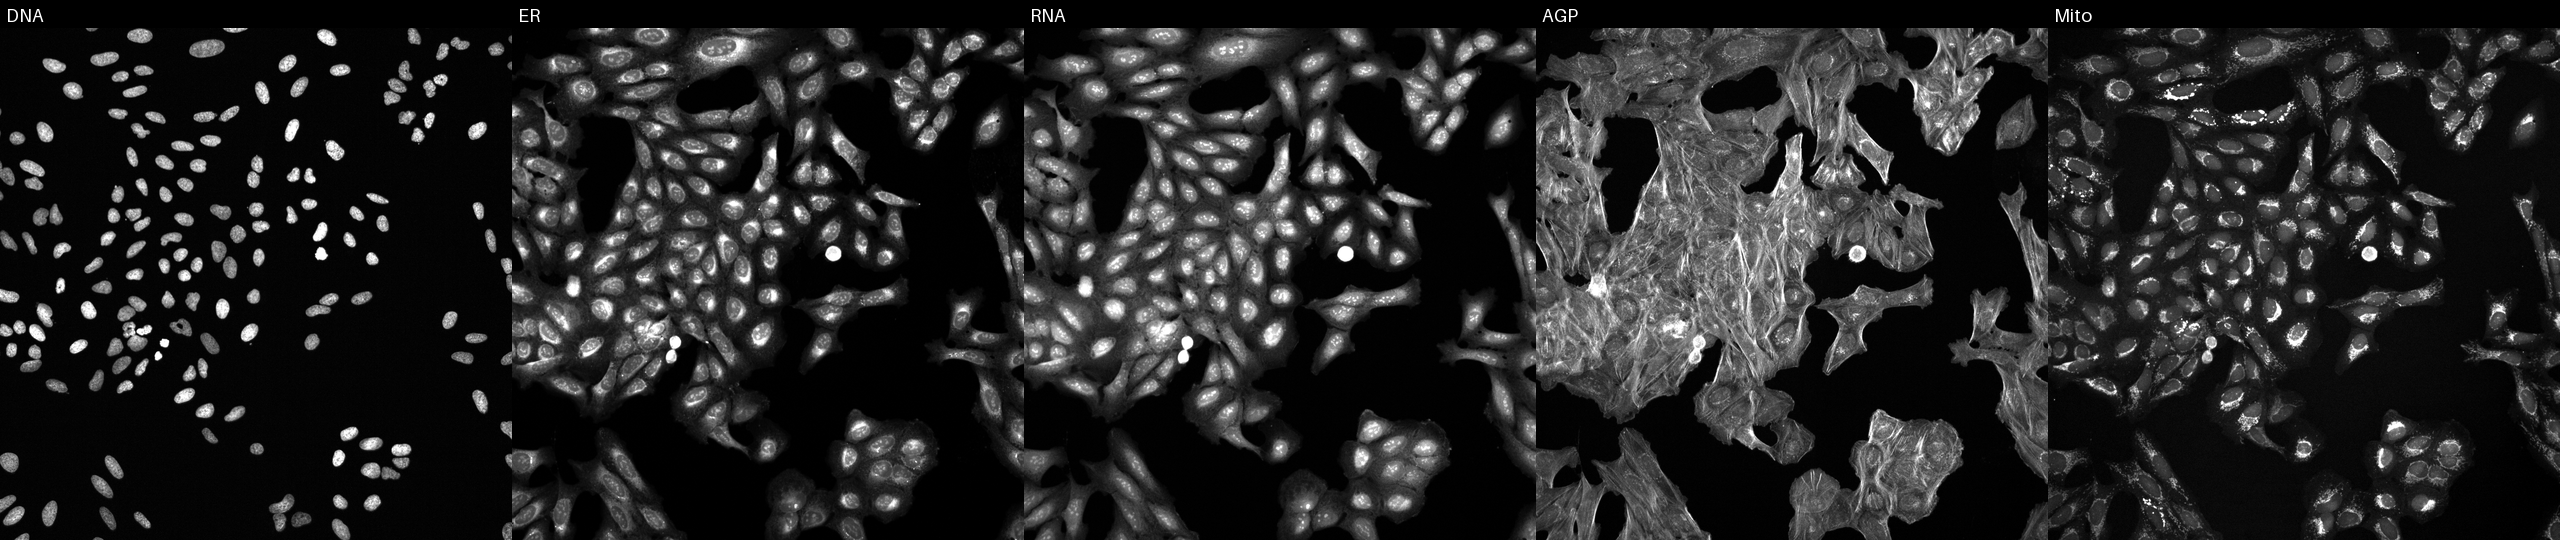
U2OS cells, Cell Painting assay, treated with a small-molecule compound [SMILES: CCS(=O)(=O)Nc1ccc(Sc2ccc(C(=O)NC(C)C)cn2)cc1]. Channels (left→right): Hoechst 33342, concanavalin A, SYTO 14, phalloidin and WGA, MitoTracker. Each panel is percentile-stretched 16-bit fluorescence. Source 6, plate 110000293082, well M04.